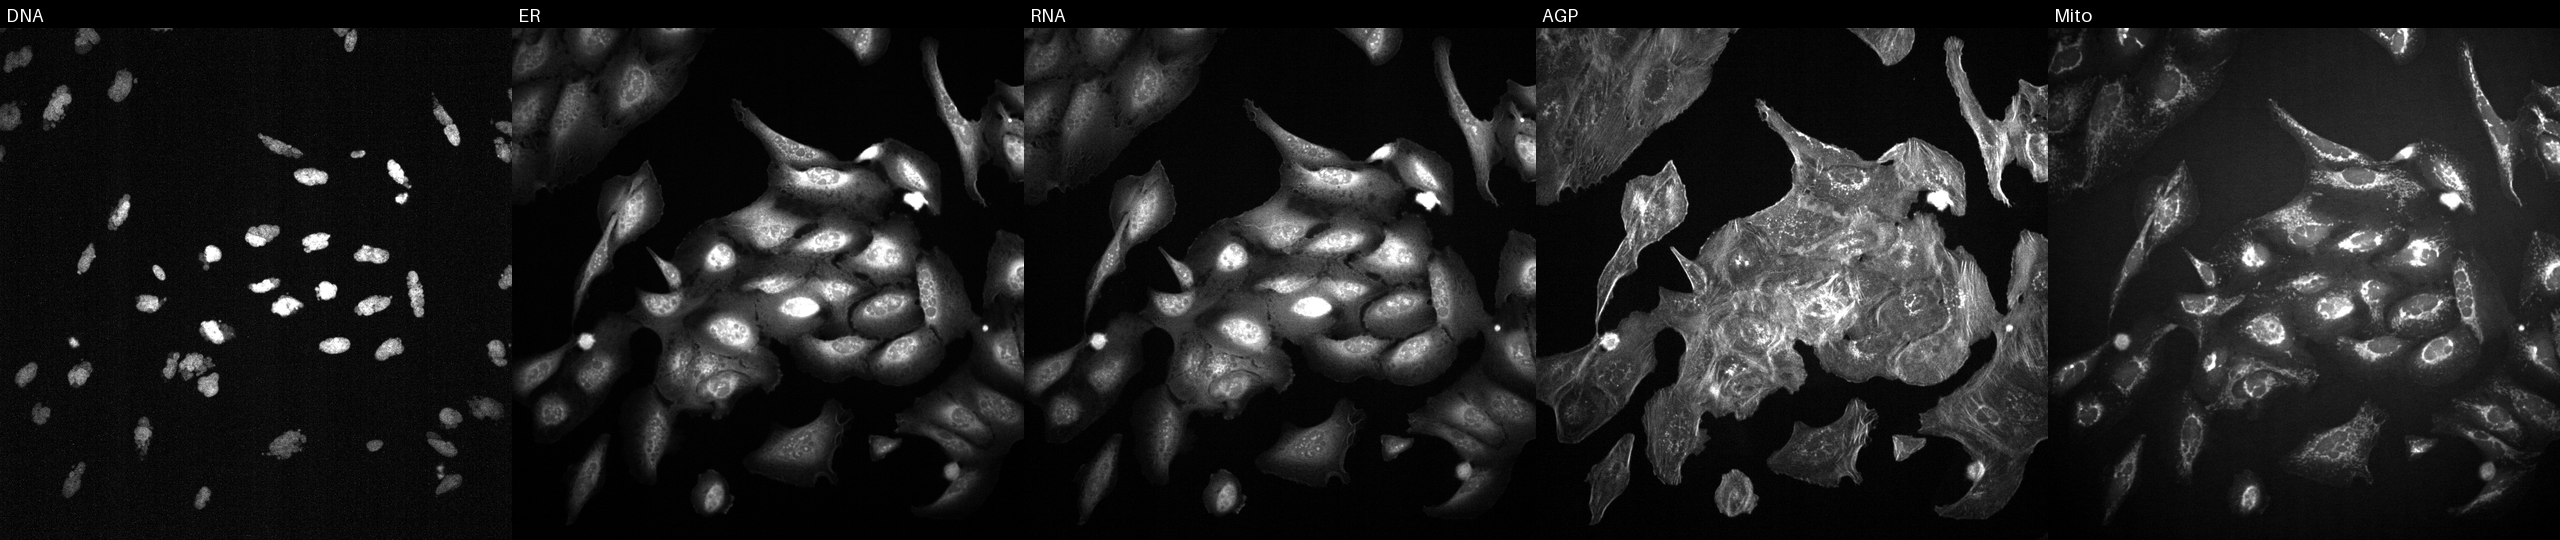
JUMP Cell Painting — TARGET2 plate. U2OS cells treated with AMG900 (positive-control compound). Panels show, left to right, DNA, ER, RNA, AGP, and Mito.